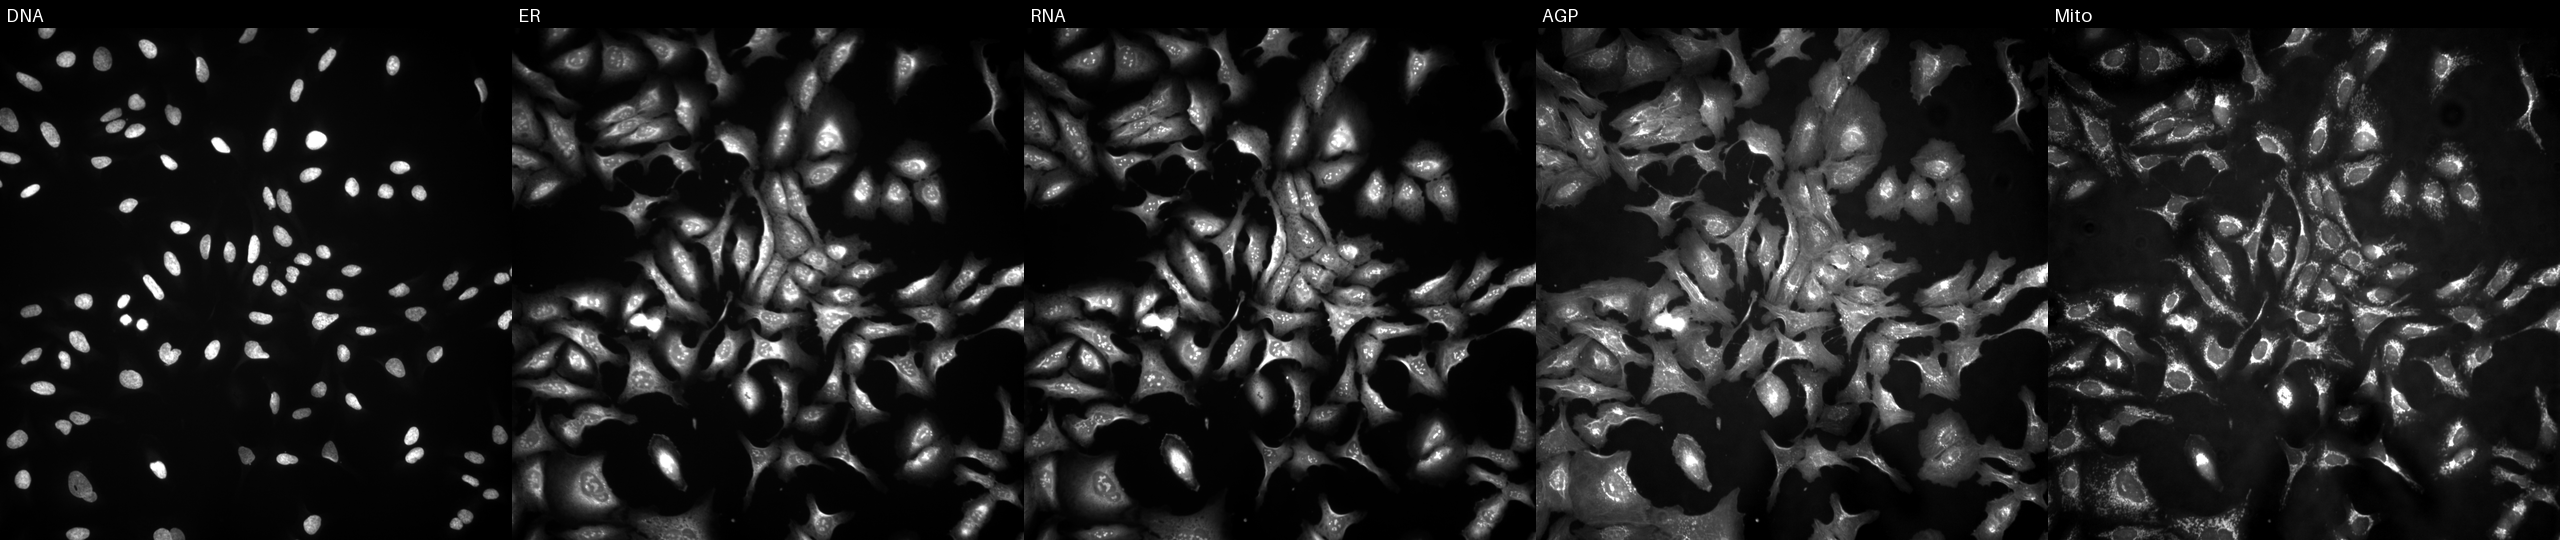
Five-channel Cell Painting image of U2OS cells transduced with an ORF construct for SGCE (JUMP id JCP2022_906852). Panels show, left to right, Hoechst 33342, concanavalin A, SYTO 14, phalloidin and WGA, MitoTracker.